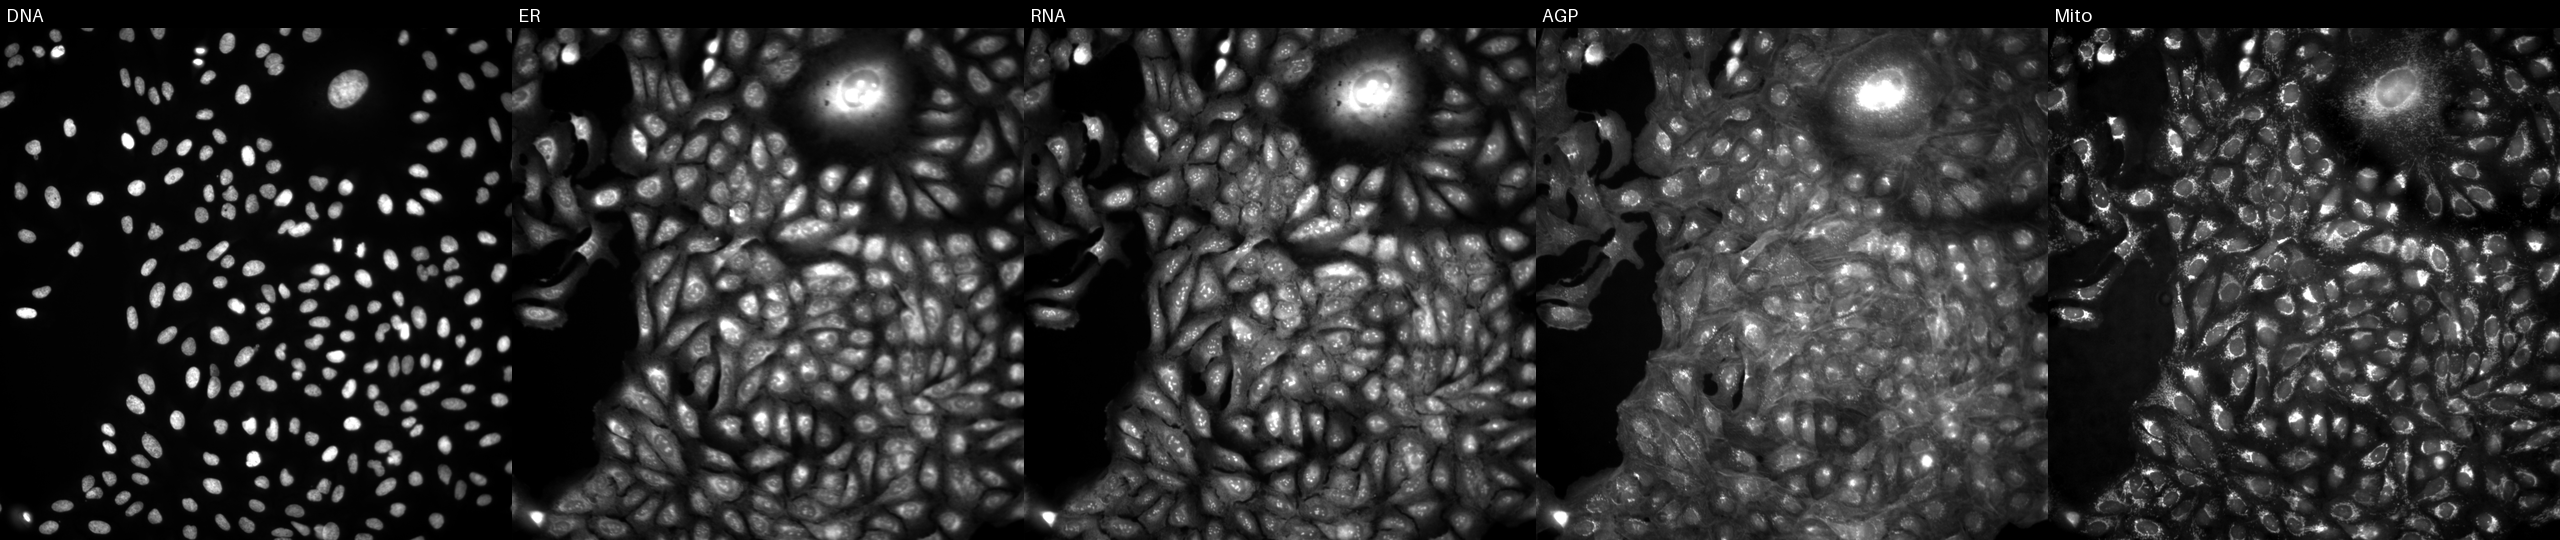
This image strip shows the five Cell Painting channels for a single field of U2OS cells in an empty control well (no perturbation) (JUMP id JCP2022_999999). Channels (left→right): DNA (nuclei); ER (endoplasmic reticulum); RNA (nucleoli and cytoplasmic RNA); AGP (actin cytoskeleton, Golgi, and plasma membrane); Mito (mitochondria). Source 4, plate BR00124793, well A19.